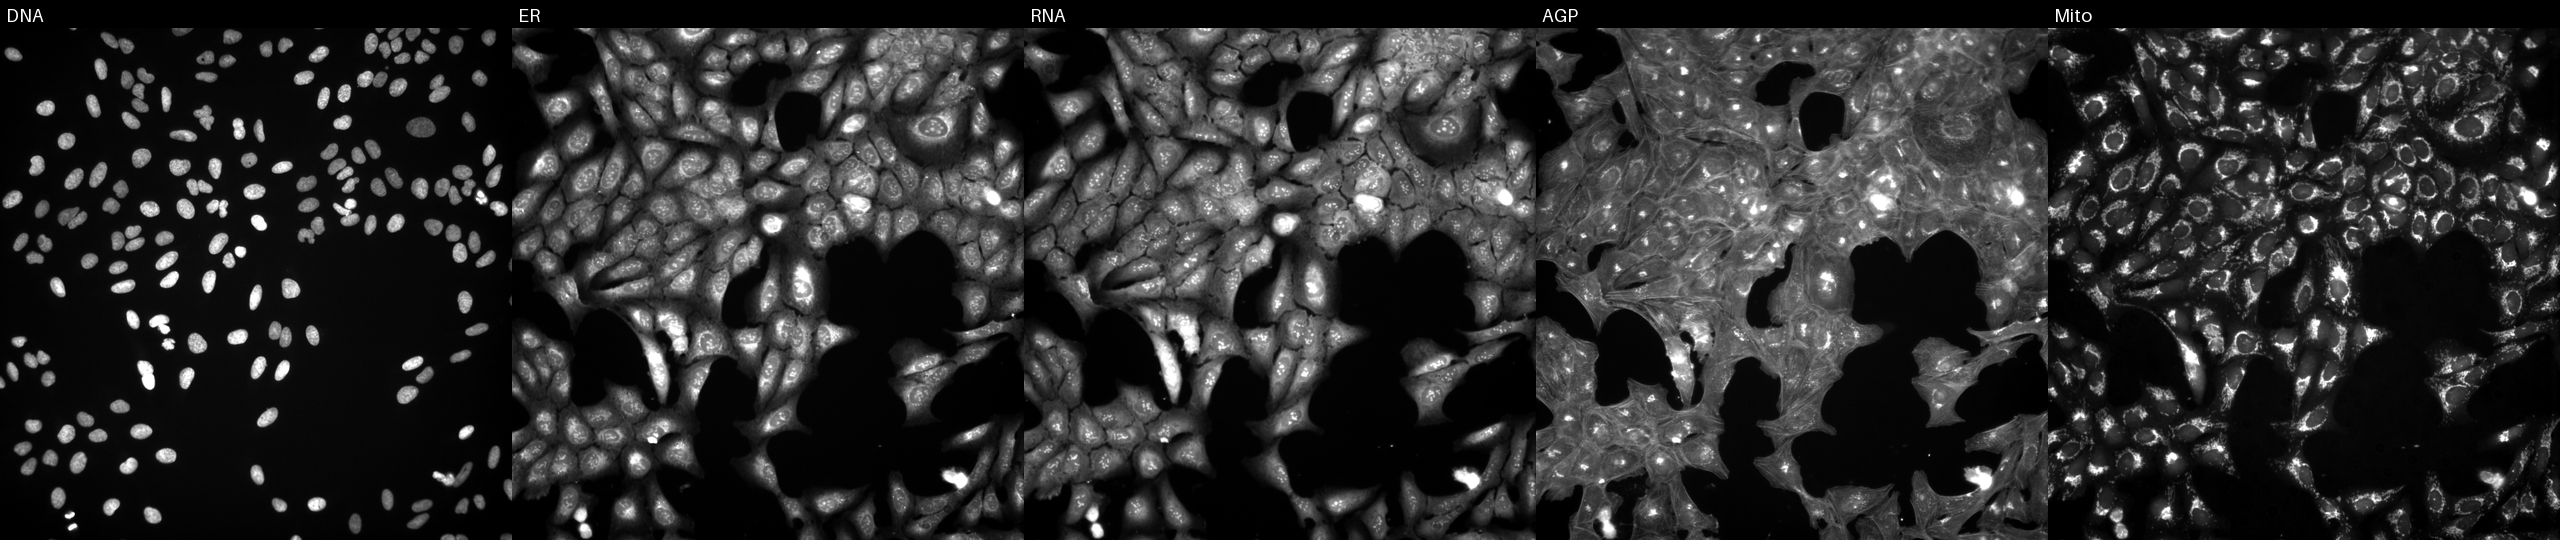
Five-channel Cell Painting image of U2OS cells treated with a small-molecule compound (InChIKey FHZPMYYMGDAUCX-UHFFFAOYSA-N). The five panels, left to right, show DNA, ER, RNA, AGP, and Mito. Source 3, plate BR5867b3, well E19.